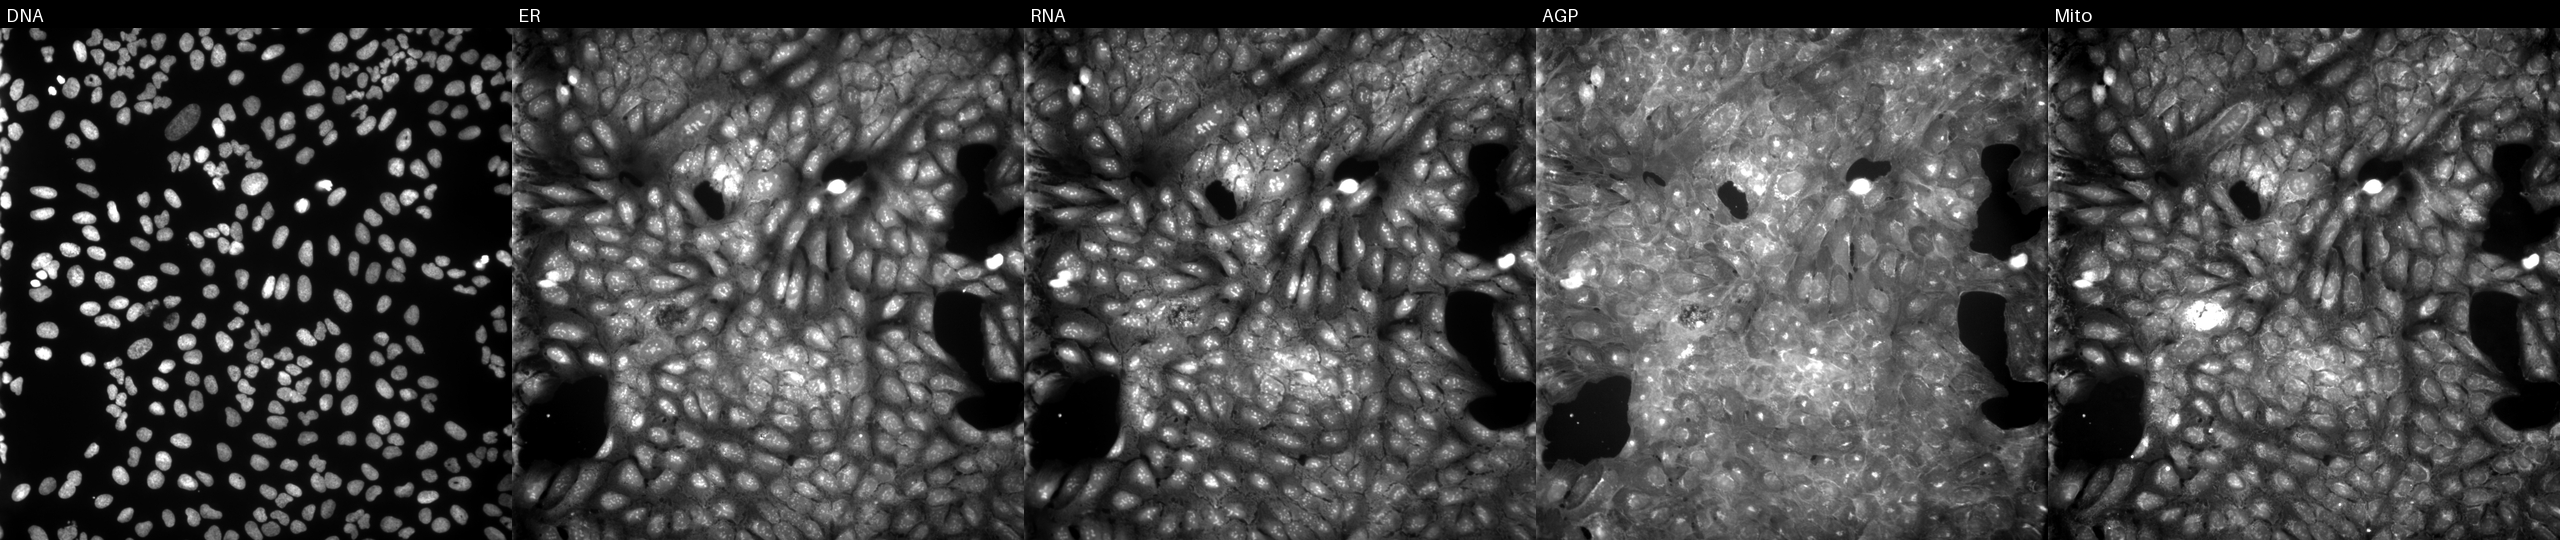
High-content fluorescence microscopy (Cell Painting). Cell line: U2OS. Perturbation: treated with DMSO vehicle only (negative control). From left to right: Hoechst 33342, concanavalin A, SYTO 14, phalloidin and WGA, MitoTracker.